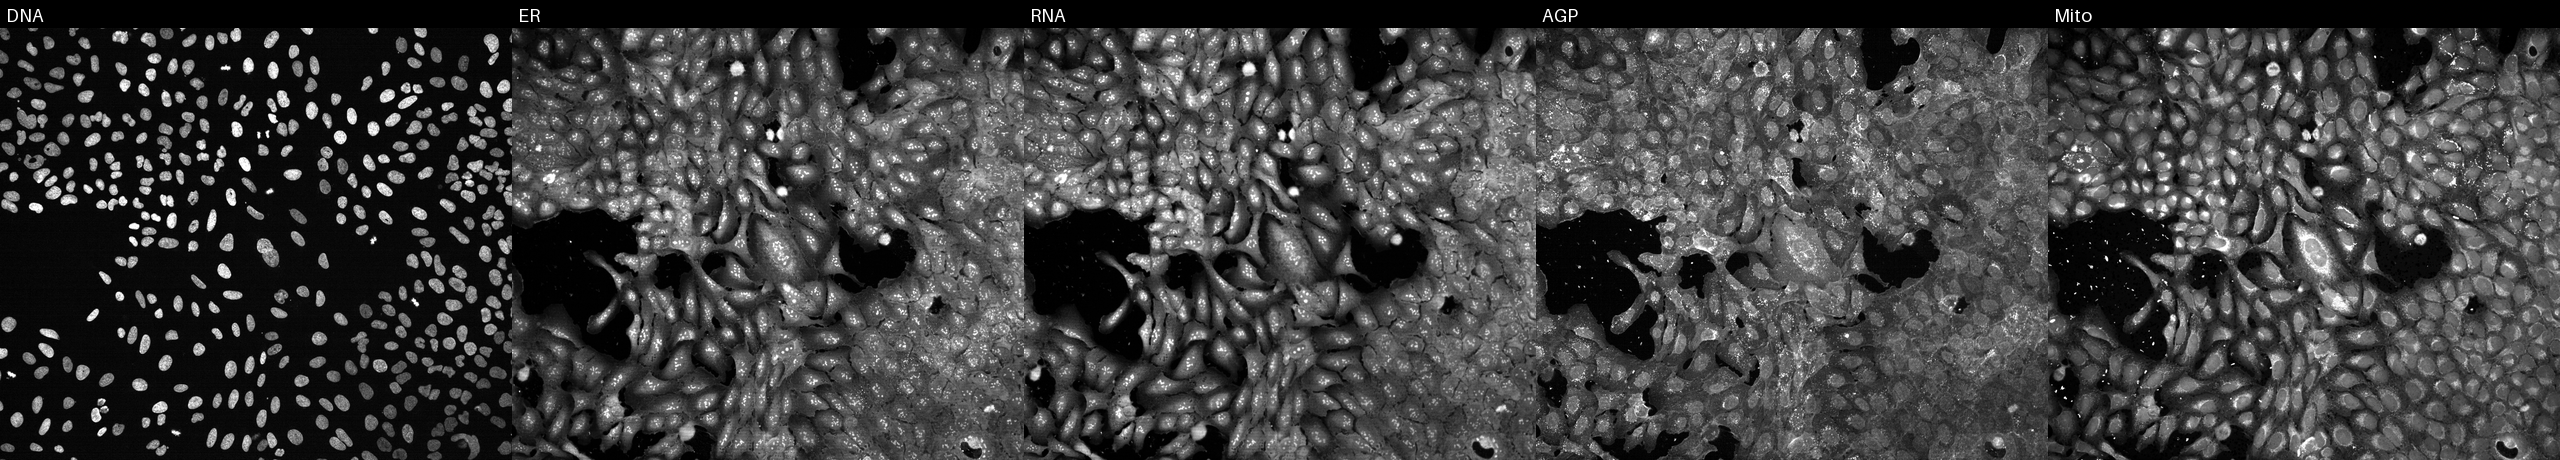
Panels show, left to right, Hoechst 33342, concanavalin A, SYTO 14, phalloidin and WGA, MitoTracker. U2OS osteosarcoma cells exposed to the positive-control compound aloxistatin. Cell Painting assay, JUMP-CP dataset.